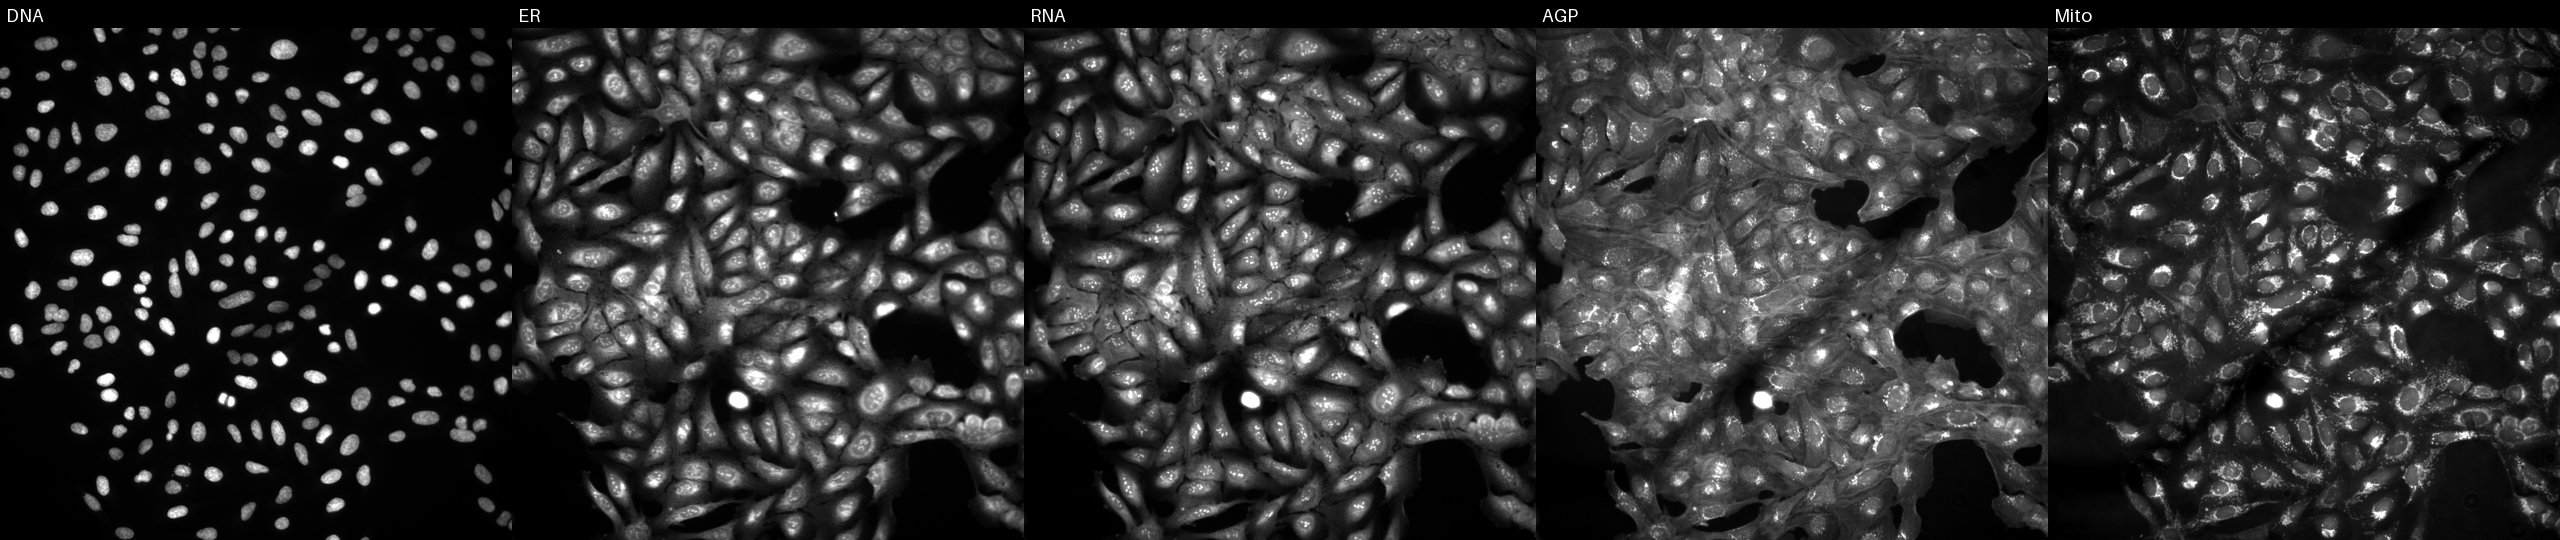
JUMP Cell Painting — ORF plate. U2OS cells untreated (empty-well control) (JUMP id JCP2022_999999). The five panels, left to right, show DNA (nuclei); ER (endoplasmic reticulum); RNA (nucleoli and cytoplasmic RNA); AGP (actin cytoskeleton, Golgi, and plasma membrane); Mito (mitochondria).